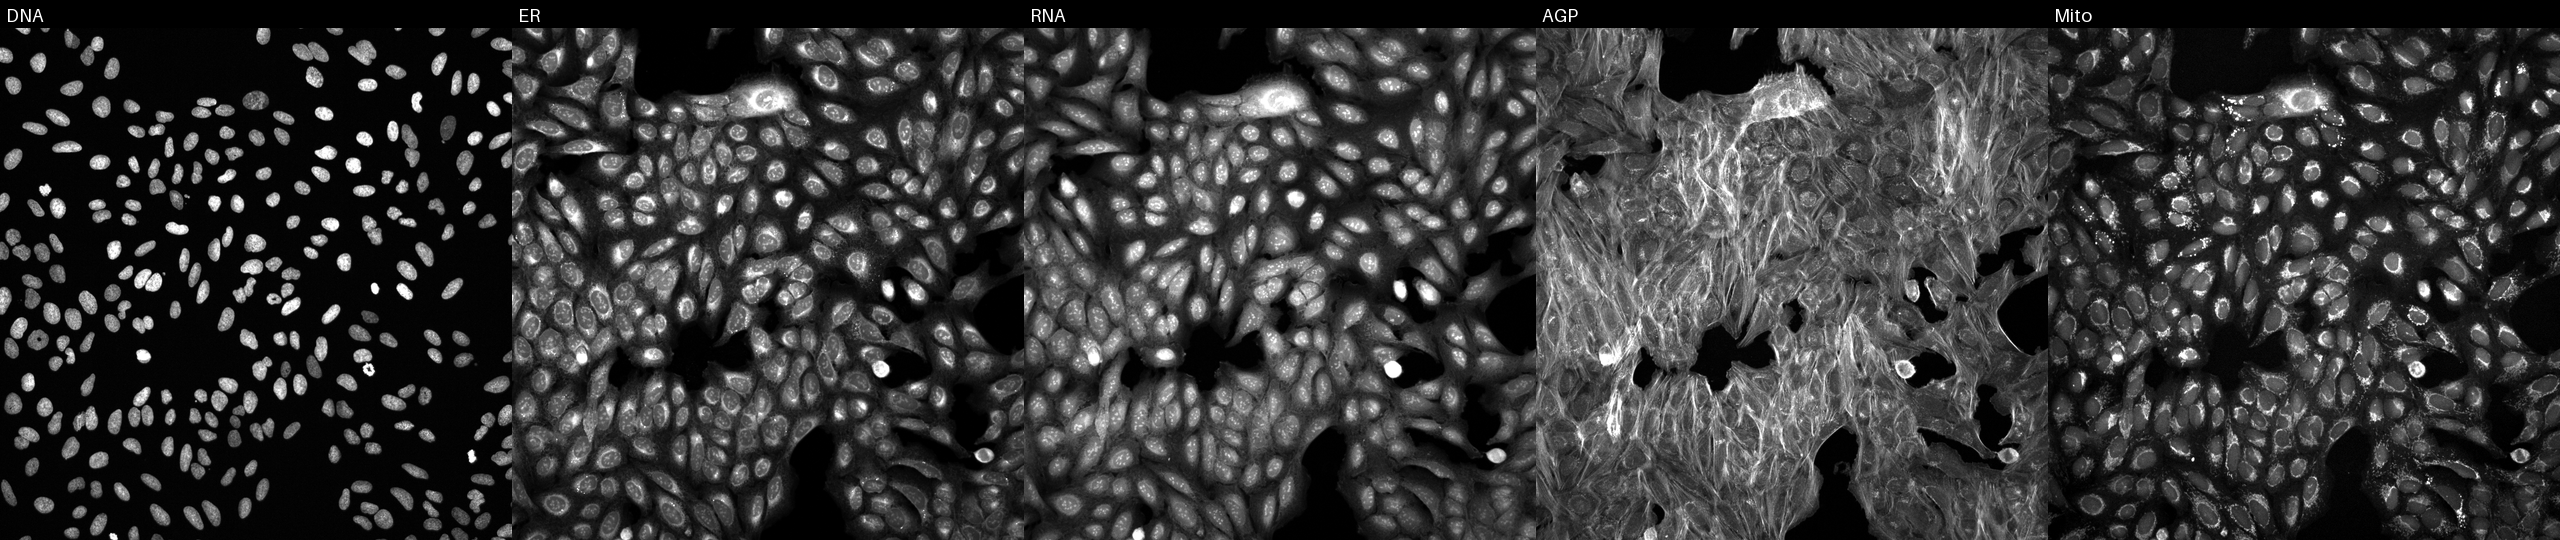
High-content fluorescence microscopy (Cell Painting). Cell line: U2OS. Perturbation: treated with a small-molecule compound (JUMP id JCP2022_003435). Panels show, left to right, DNA (nuclei); ER (endoplasmic reticulum); RNA (nucleoli and cytoplasmic RNA); AGP (actin cytoskeleton, Golgi, and plasma membrane); Mito (mitochondria). Source 6, plate 110000293083, well L16.